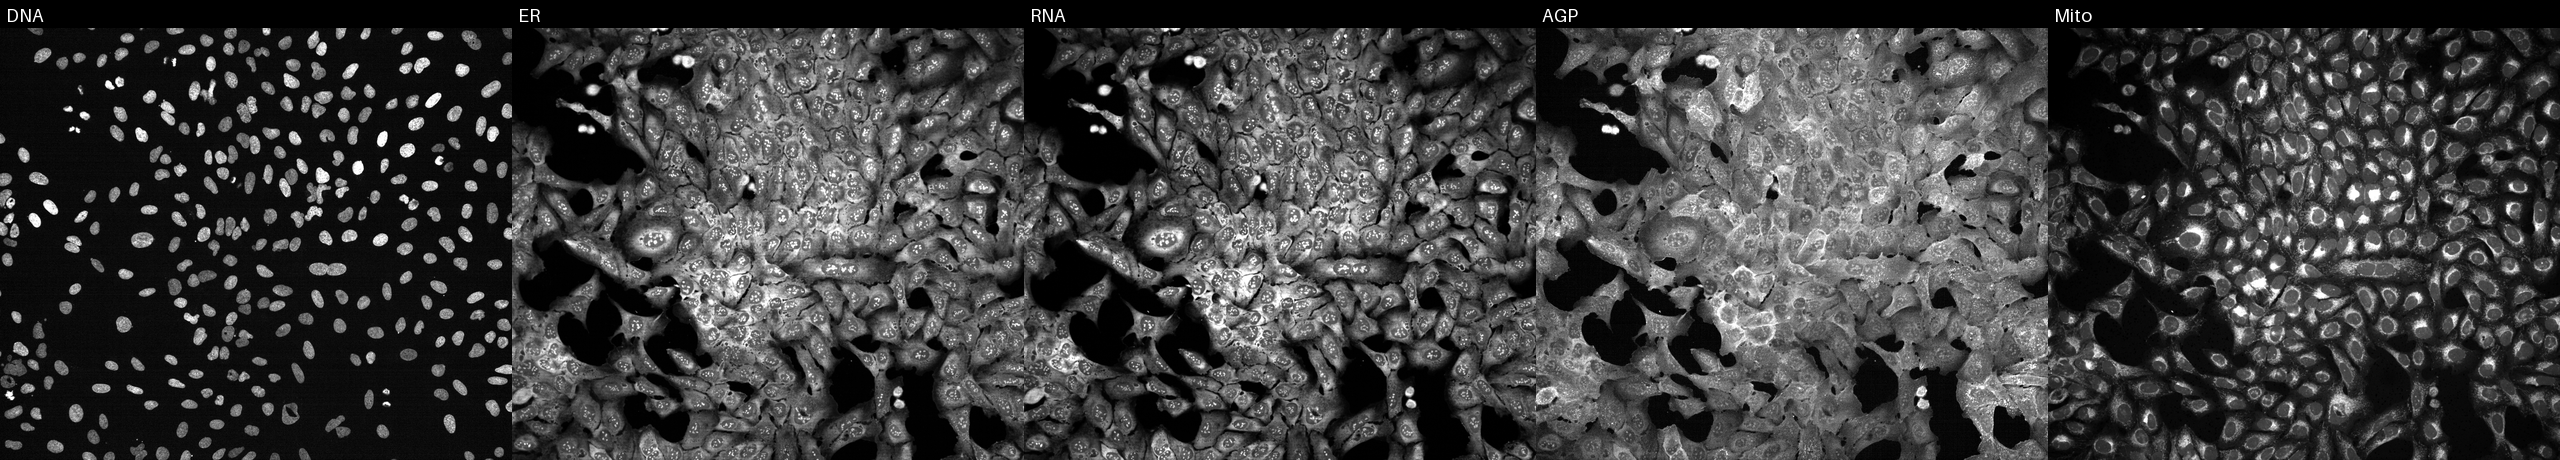
This image strip shows the five Cell Painting channels for a single field of U2OS cells CRISPR-edited to disrupt RHOB. The five panels, left to right, show Hoechst 33342, concanavalin A, SYTO 14, phalloidin and WGA, MitoTracker.